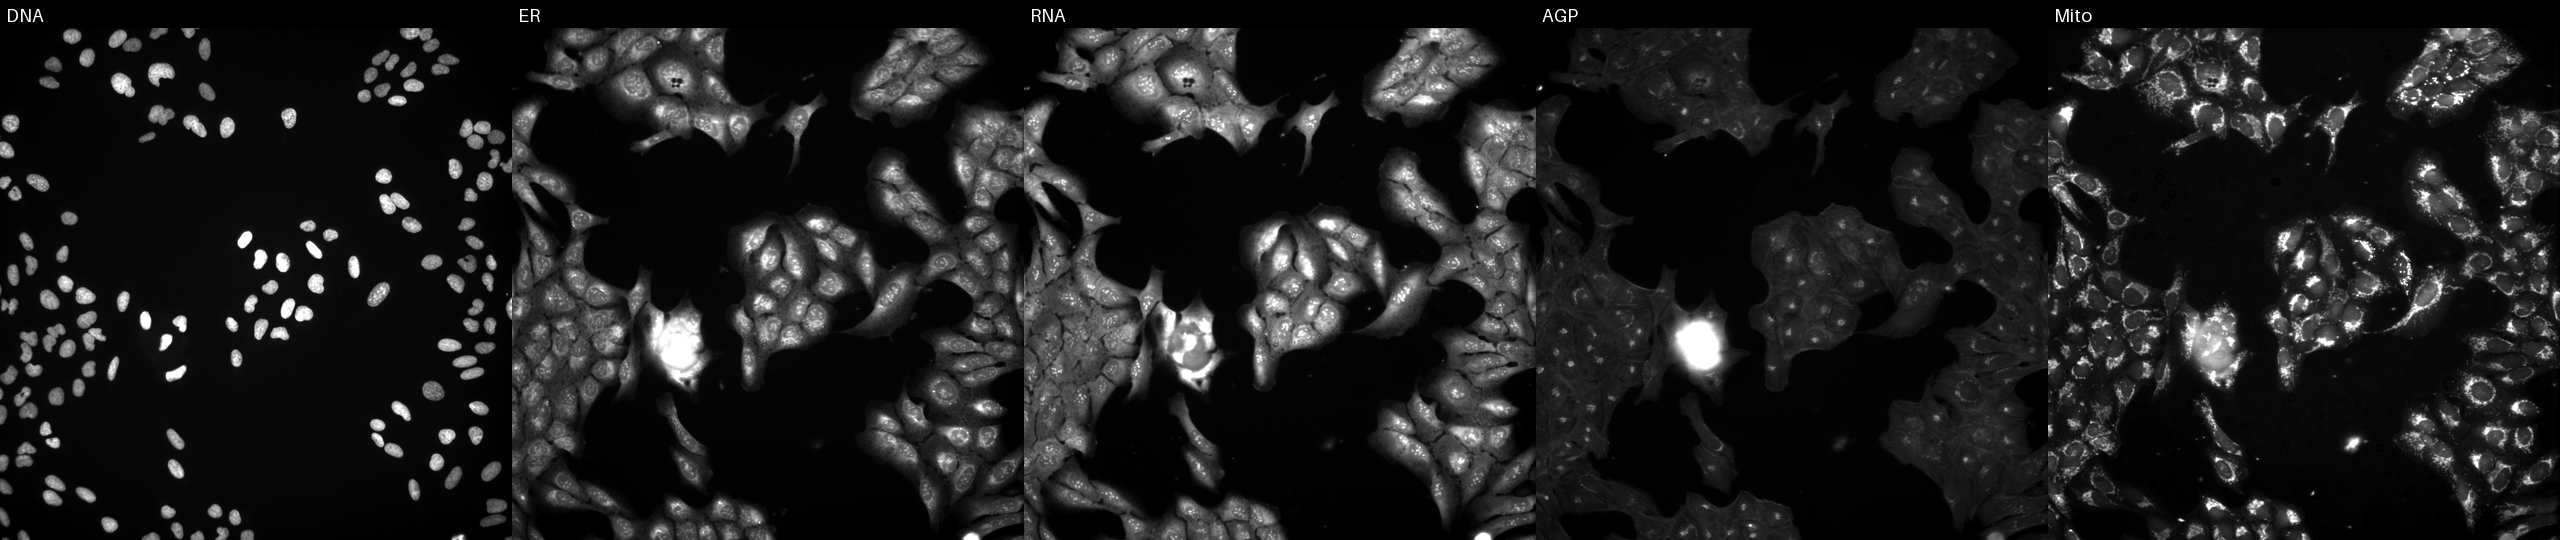
High-content fluorescence microscopy (Cell Painting). Cell line: U2OS. Perturbation: exposed to DMSO alone as a negative control (JUMP id JCP2022_033924). The five panels, left to right, show Hoechst 33342, concanavalin A, SYTO 14, phalloidin and WGA, MitoTracker.